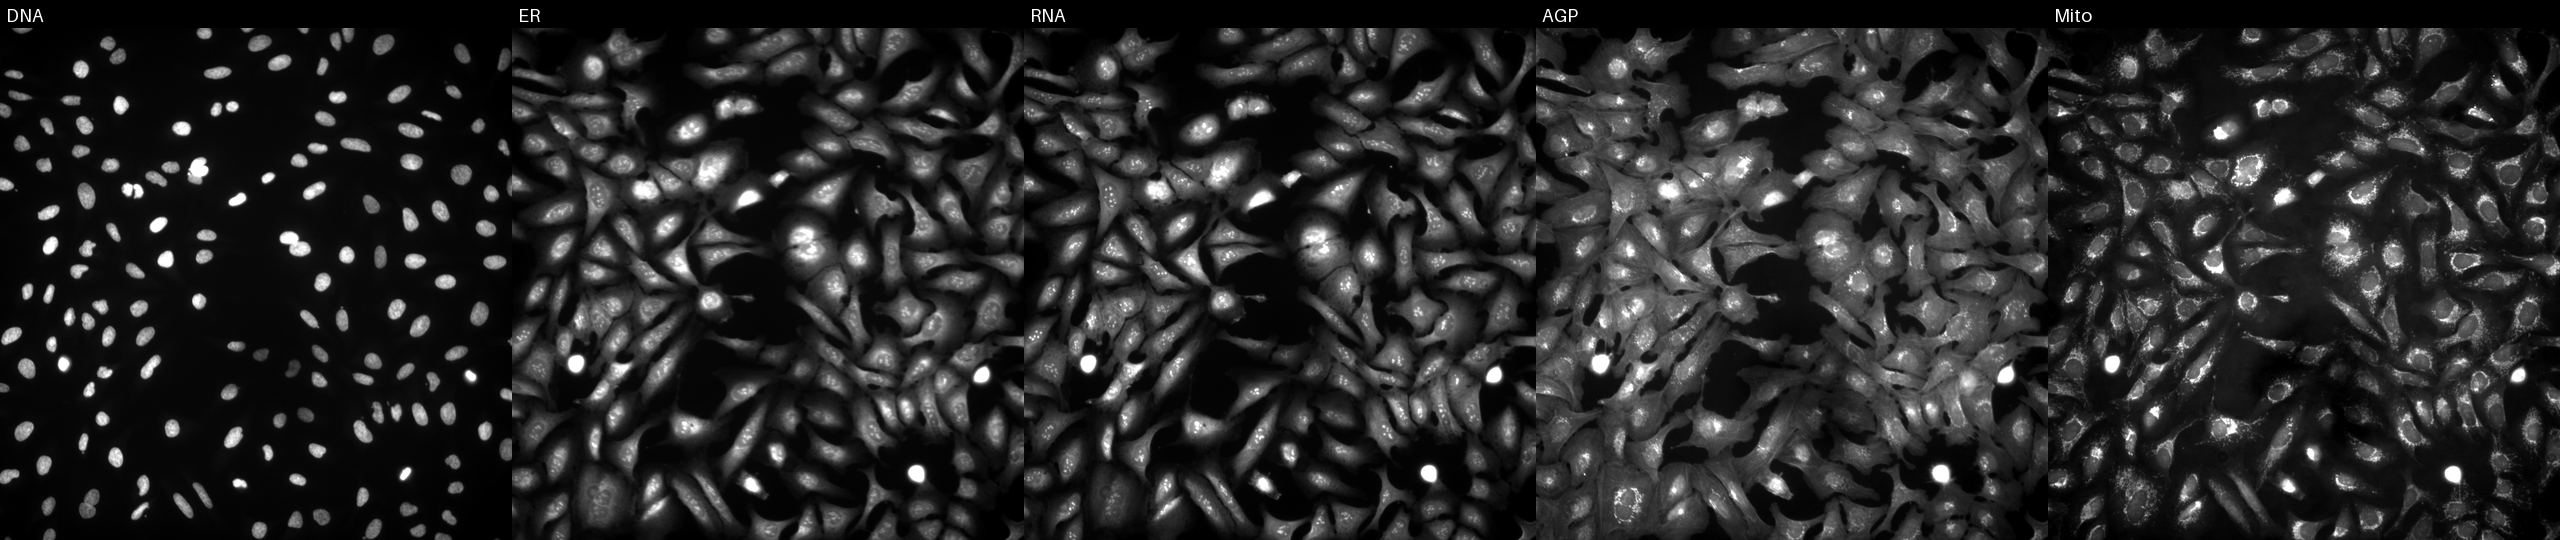
Five-channel Cell Painting image of U2OS cells with NT5E overexpressed (ORF). Panels show, left to right, DNA (nuclei); ER (endoplasmic reticulum); RNA (nucleoli and cytoplasmic RNA); AGP (actin cytoskeleton, Golgi, and plasma membrane); Mito (mitochondria).